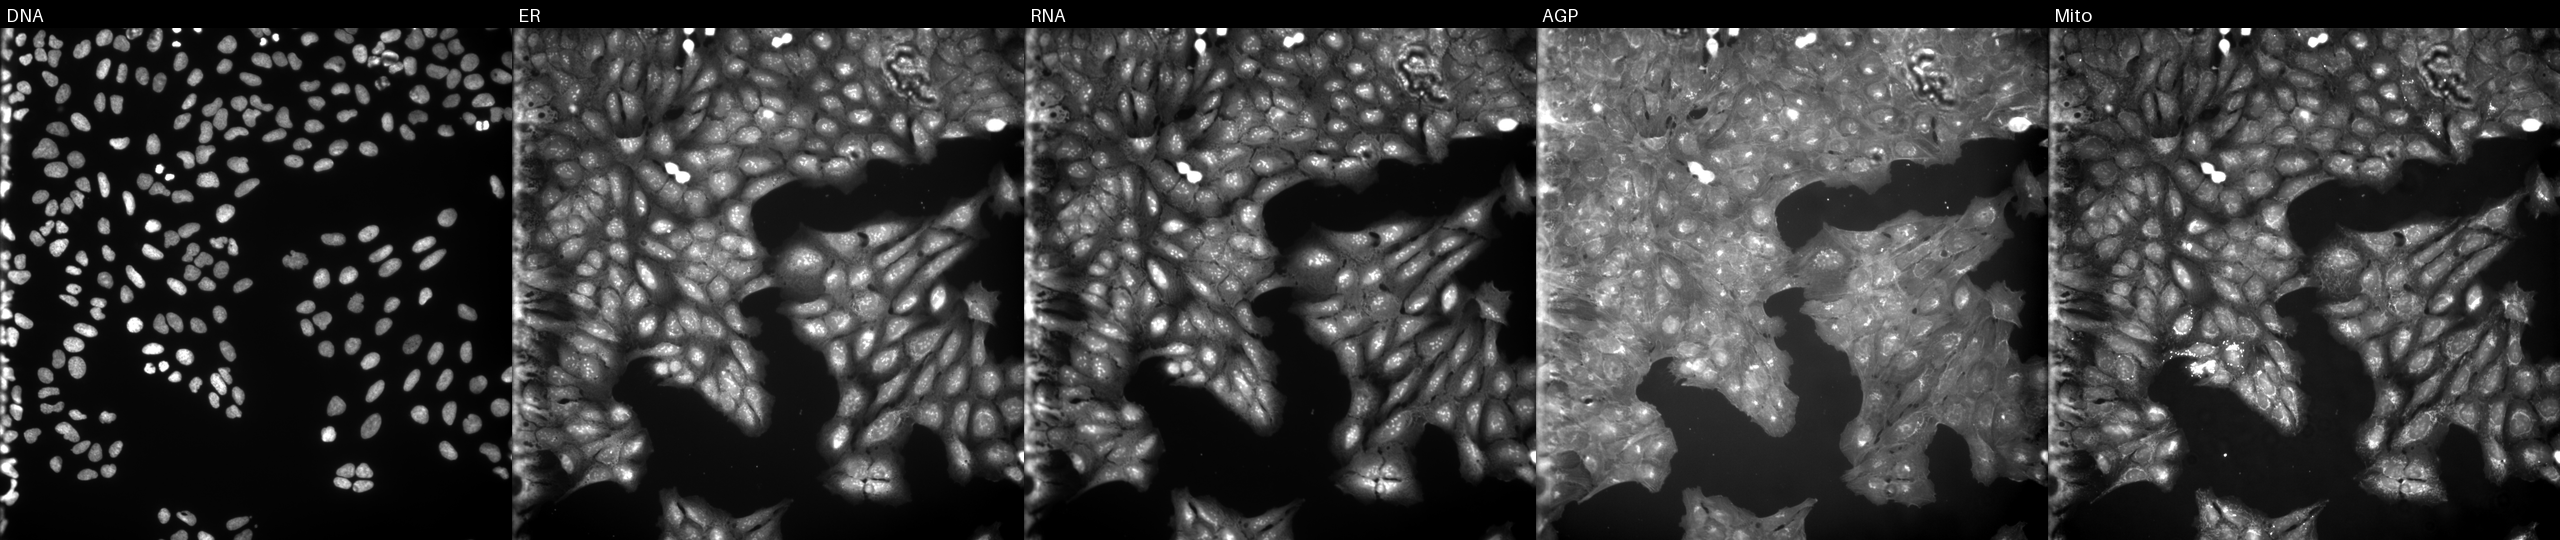
The five panels, left to right, show DNA (nuclei); ER (endoplasmic reticulum); RNA (nucleoli and cytoplasmic RNA); AGP (actin cytoskeleton, Golgi, and plasma membrane); Mito (mitochondria). U2OS osteosarcoma cells treated with quinidine (positive-control compound). Cell Painting assay, JUMP-CP dataset. Source 9, plate GR00003382, well G24.